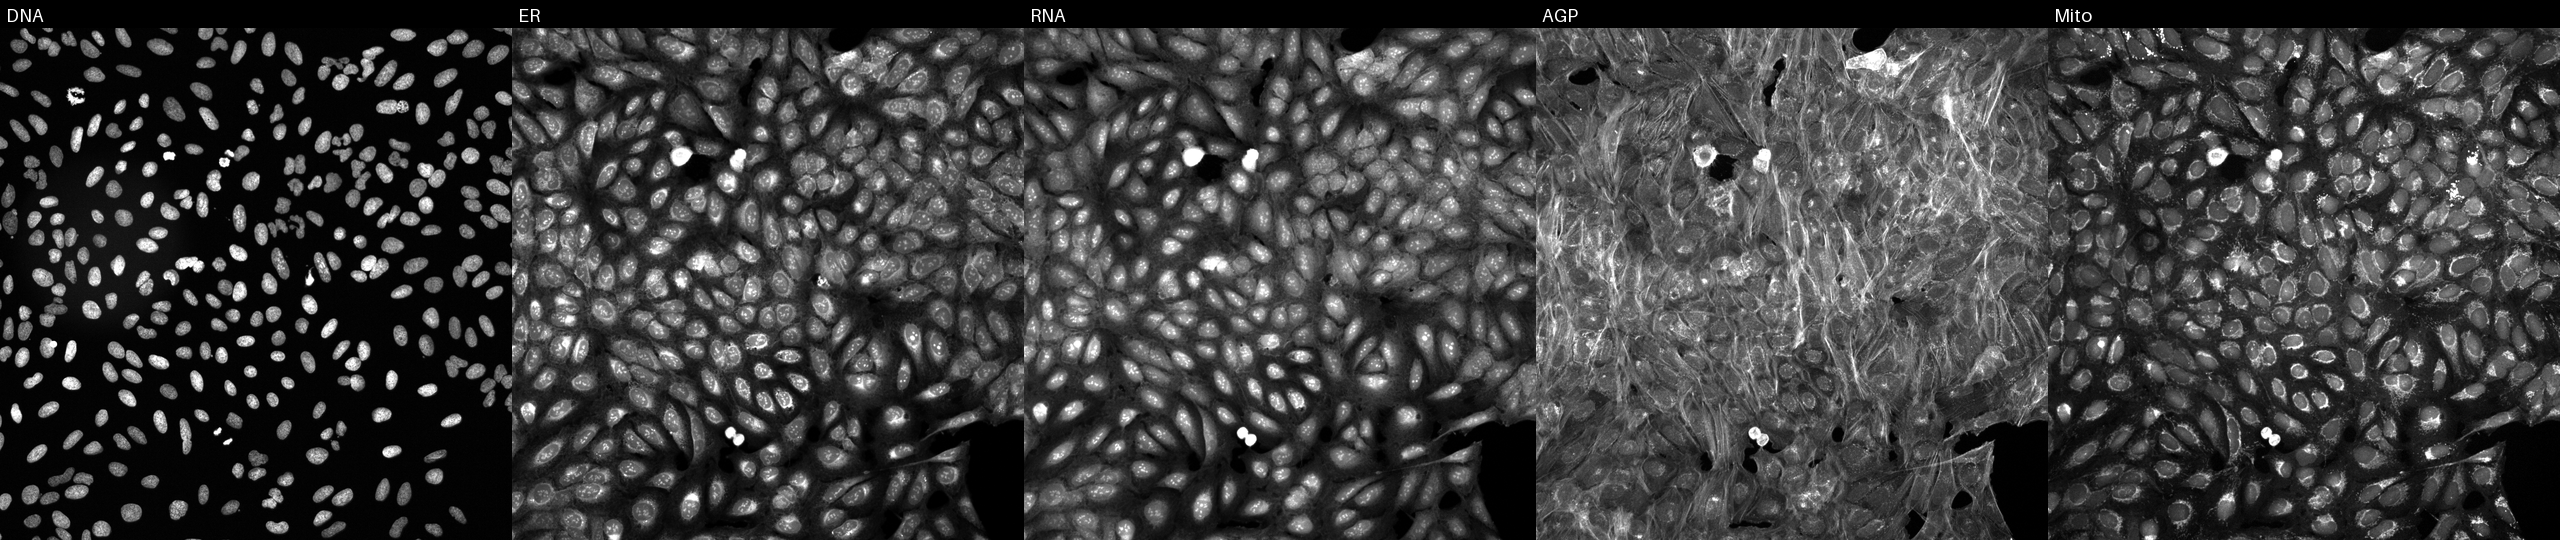
U2OS cells, Cell Painting assay, treated with dexamethasone (positive-control compound). Panels show, left to right, Hoechst 33342, concanavalin A, SYTO 14, phalloidin and WGA, MitoTracker. Each panel is percentile-stretched 16-bit fluorescence. Source 6, plate 110000294901, well K02.